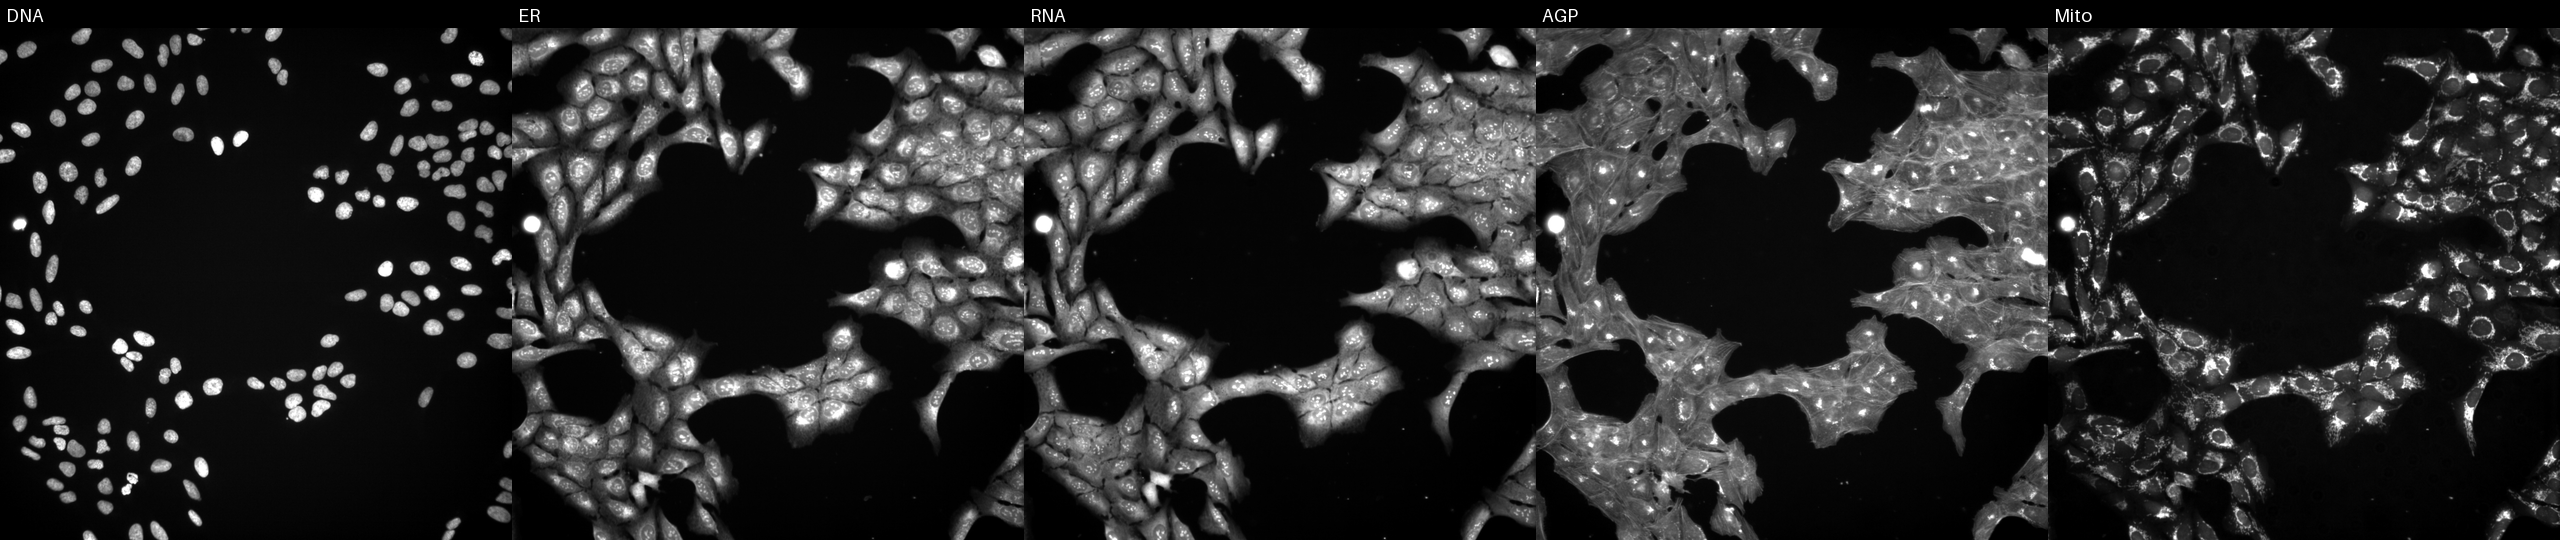
High-content fluorescence microscopy (Cell Painting). Cell line: U2OS. Perturbation: perturbed with a small-molecule compound (InChIKey KGIWXYBGMLGJER-UHFFFAOYSA-N) (JUMP id JCP2022_044453). From left to right: DNA, ER, RNA, AGP, and Mito. Source 3, plate BR5867b3, well J10.